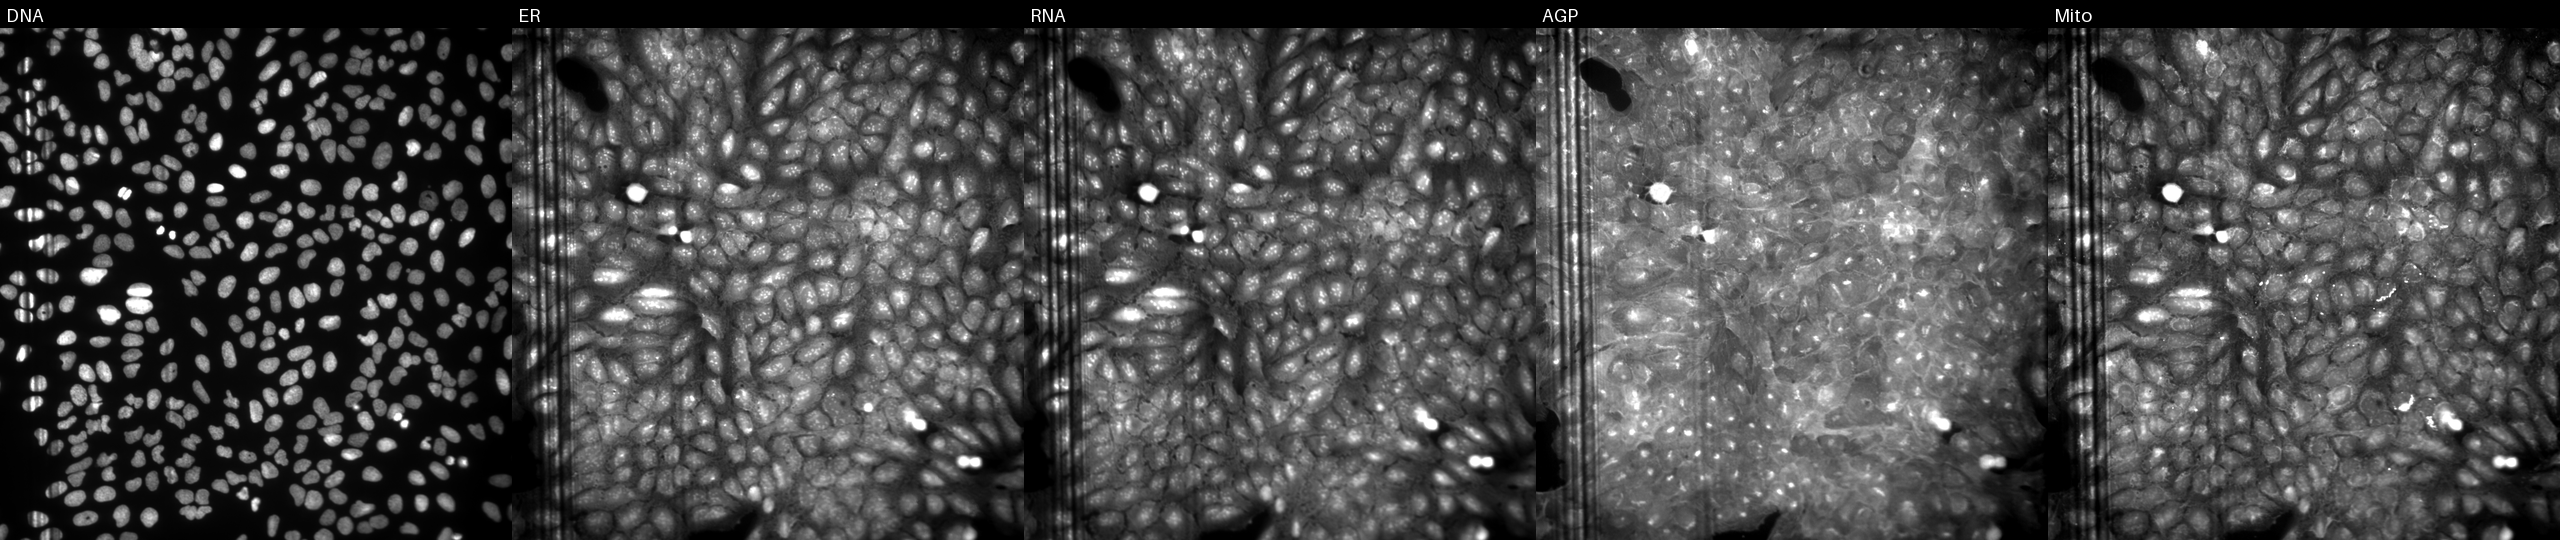
Five-channel Cell Painting image of U2OS cells perturbed with a small-molecule compound [SMILES: O=[N+]([O-])c1ccccc1S(=O)(=O)N1CCN(Cc2ccc3c(c2)OCO3)CC1]. Channels (left→right): Hoechst 33342, concanavalin A, SYTO 14, phalloidin and WGA, MitoTracker.